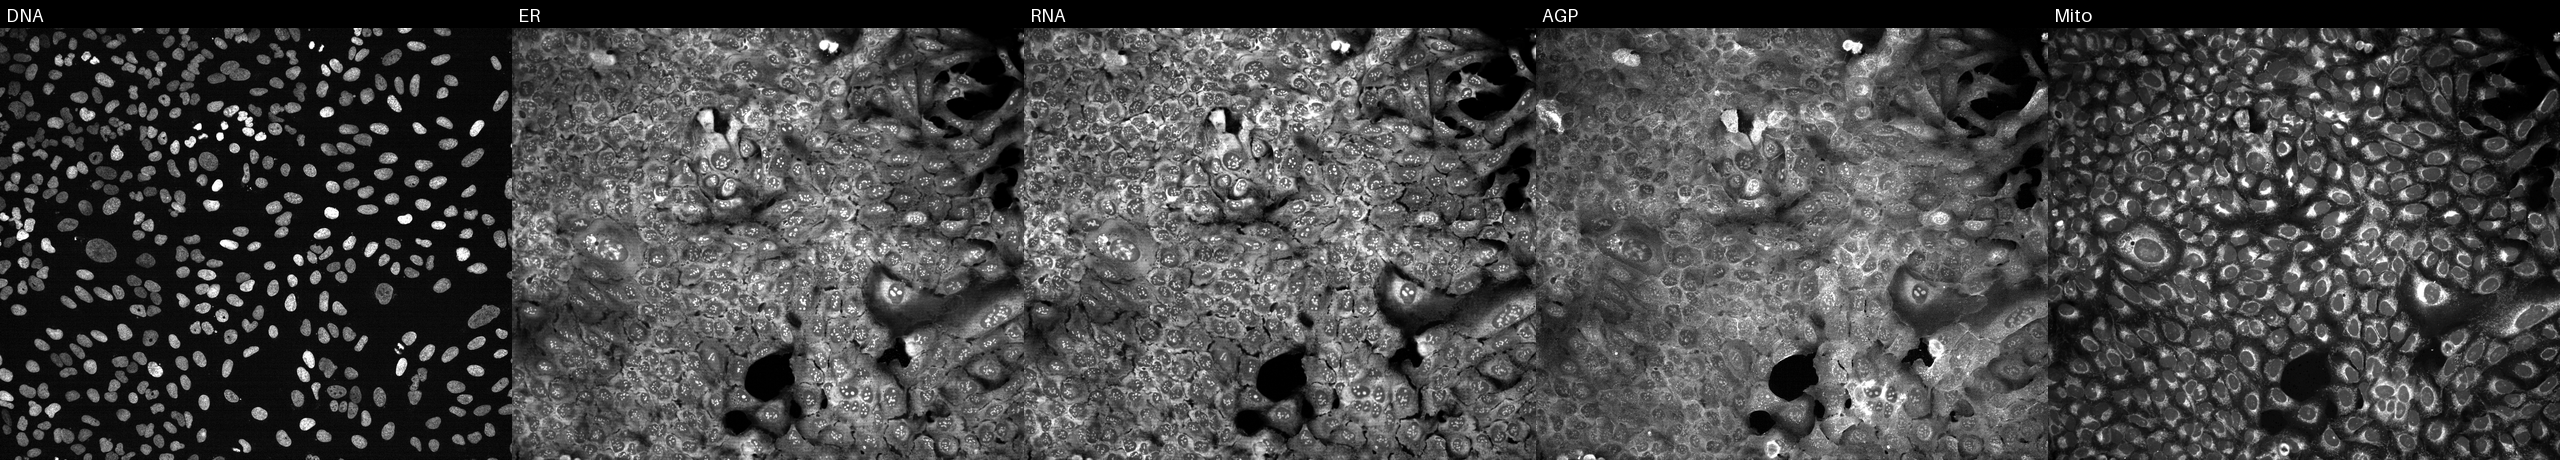
U2OS cells, Cell Painting assay, with NDUFA12 knocked out by CRISPR. Panels show, left to right, Hoechst 33342, concanavalin A, SYTO 14, phalloidin and WGA, MitoTracker. Each panel is percentile-stretched 16-bit fluorescence.